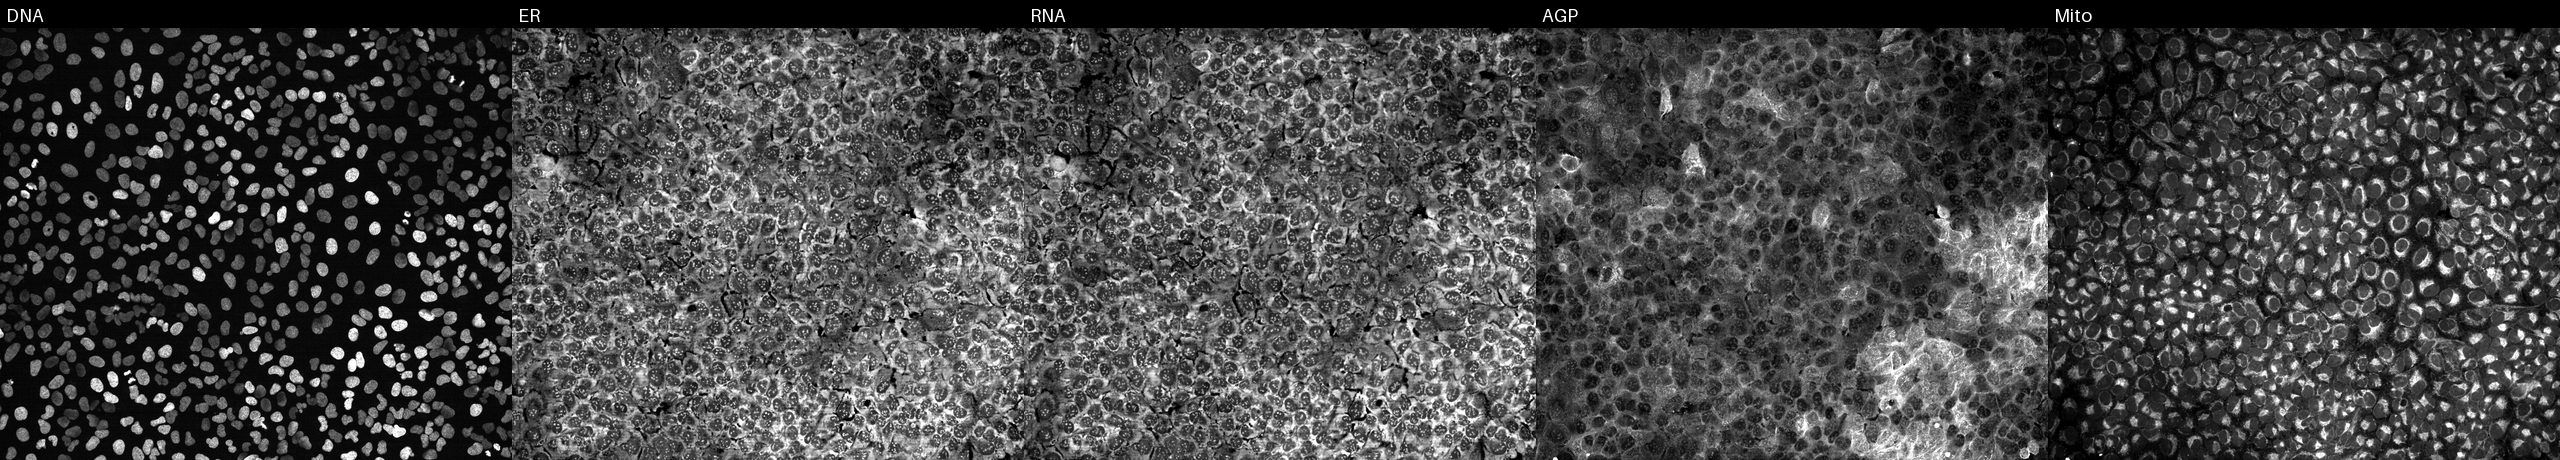
This image strip shows the five Cell Painting channels for a single field of U2OS cells exposed to the positive-control compound quinidine (JUMP id JCP2022_050797). Channels (left→right): DNA, ER, RNA, AGP, and Mito. Source 13, plate CP-CC9-R2-01, well F01.